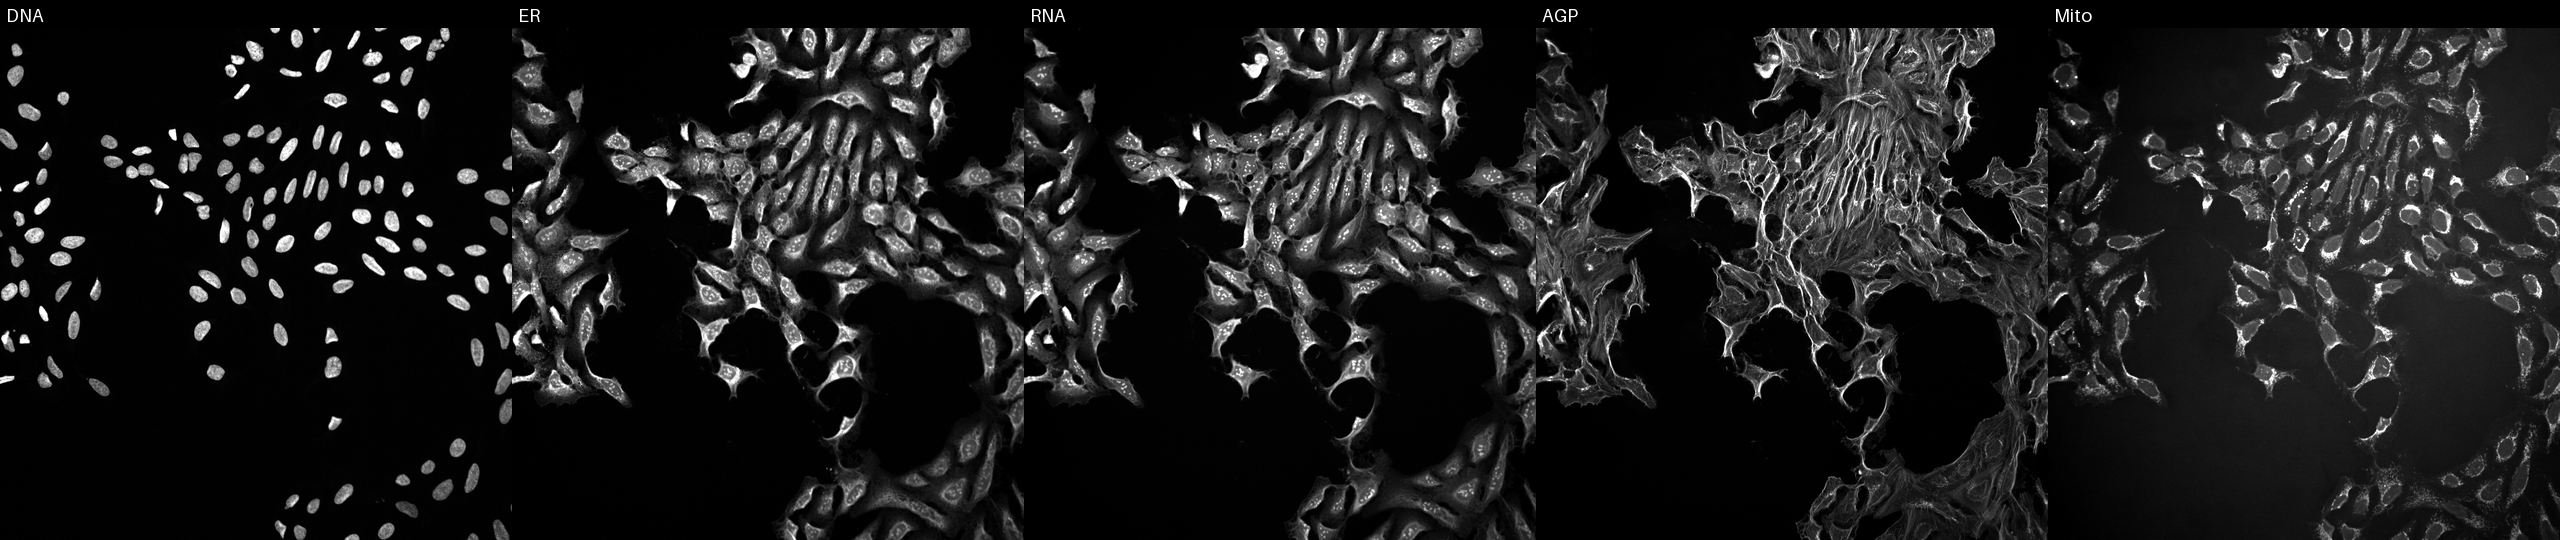
JUMP Cell Painting — TARGET2 plate. U2OS cells perturbed with a small-molecule compound (InChIKey ZNNLBTZKUZBEKO-UHFFFAOYSA-N) (JUMP id JCP2022_114461). Panels show, left to right, DNA (nuclei); ER (endoplasmic reticulum); RNA (nucleoli and cytoplasmic RNA); AGP (actin cytoskeleton, Golgi, and plasma membrane); Mito (mitochondria).